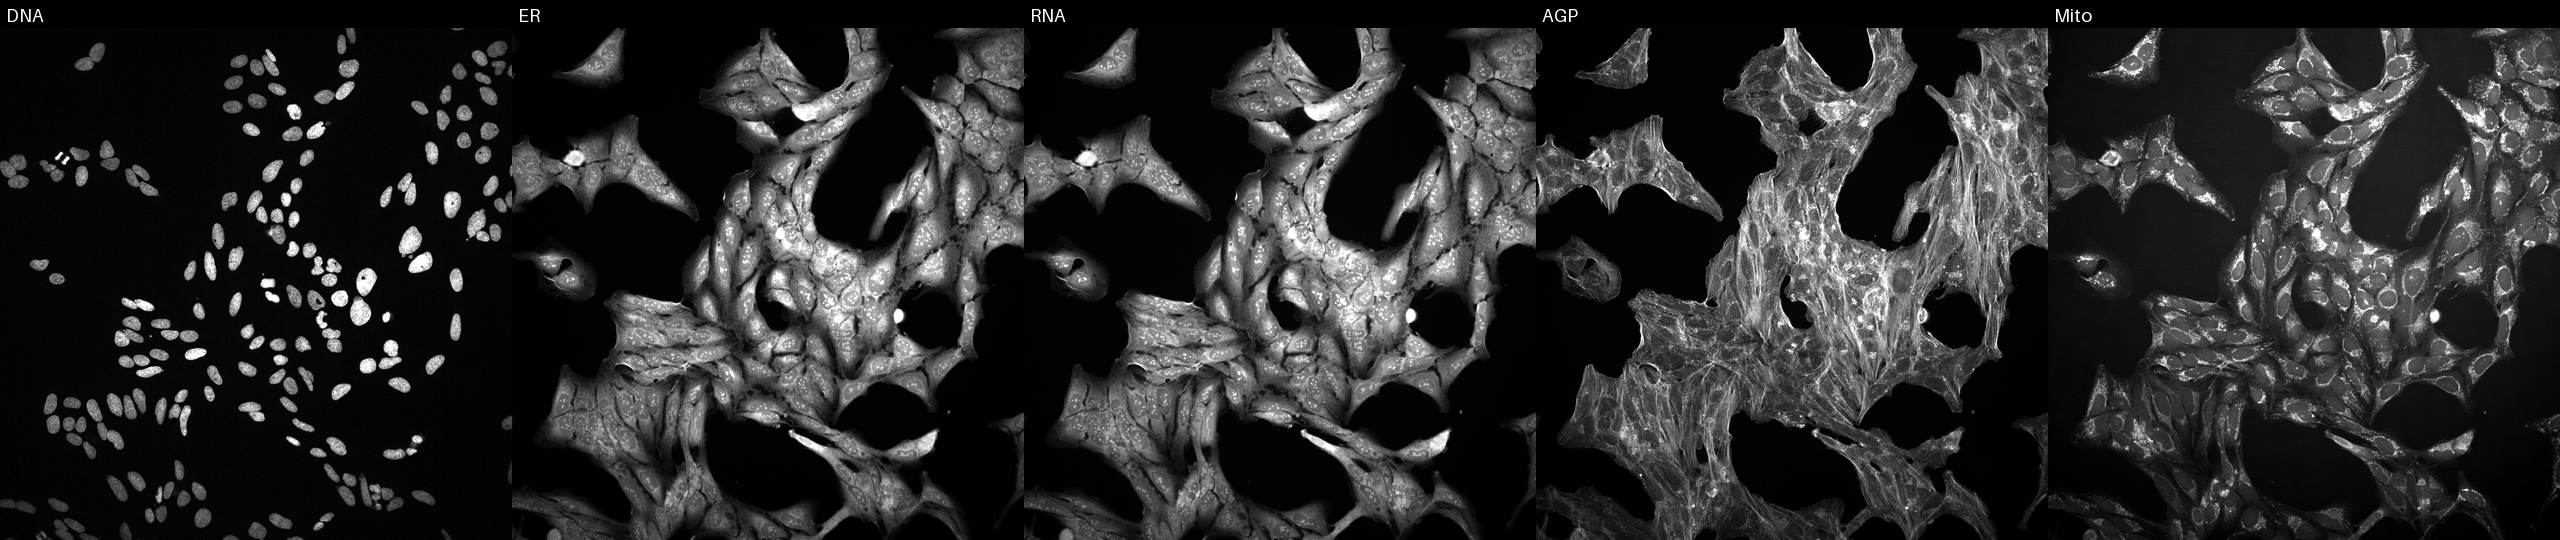
This image strip shows the five Cell Painting channels for a single field of U2OS cells exposed to a small-molecule compound [SMILES: C[S+]([O-])c1ccc(-c2nc(-c3ccc(F)cc3)c(-c3ccncc3)[nH]2)cc1]. Channels (left→right): DNA (nuclei); ER (endoplasmic reticulum); RNA (nucleoli and cytoplasmic RNA); AGP (actin cytoskeleton, Golgi, and plasma membrane); Mito (mitochondria).